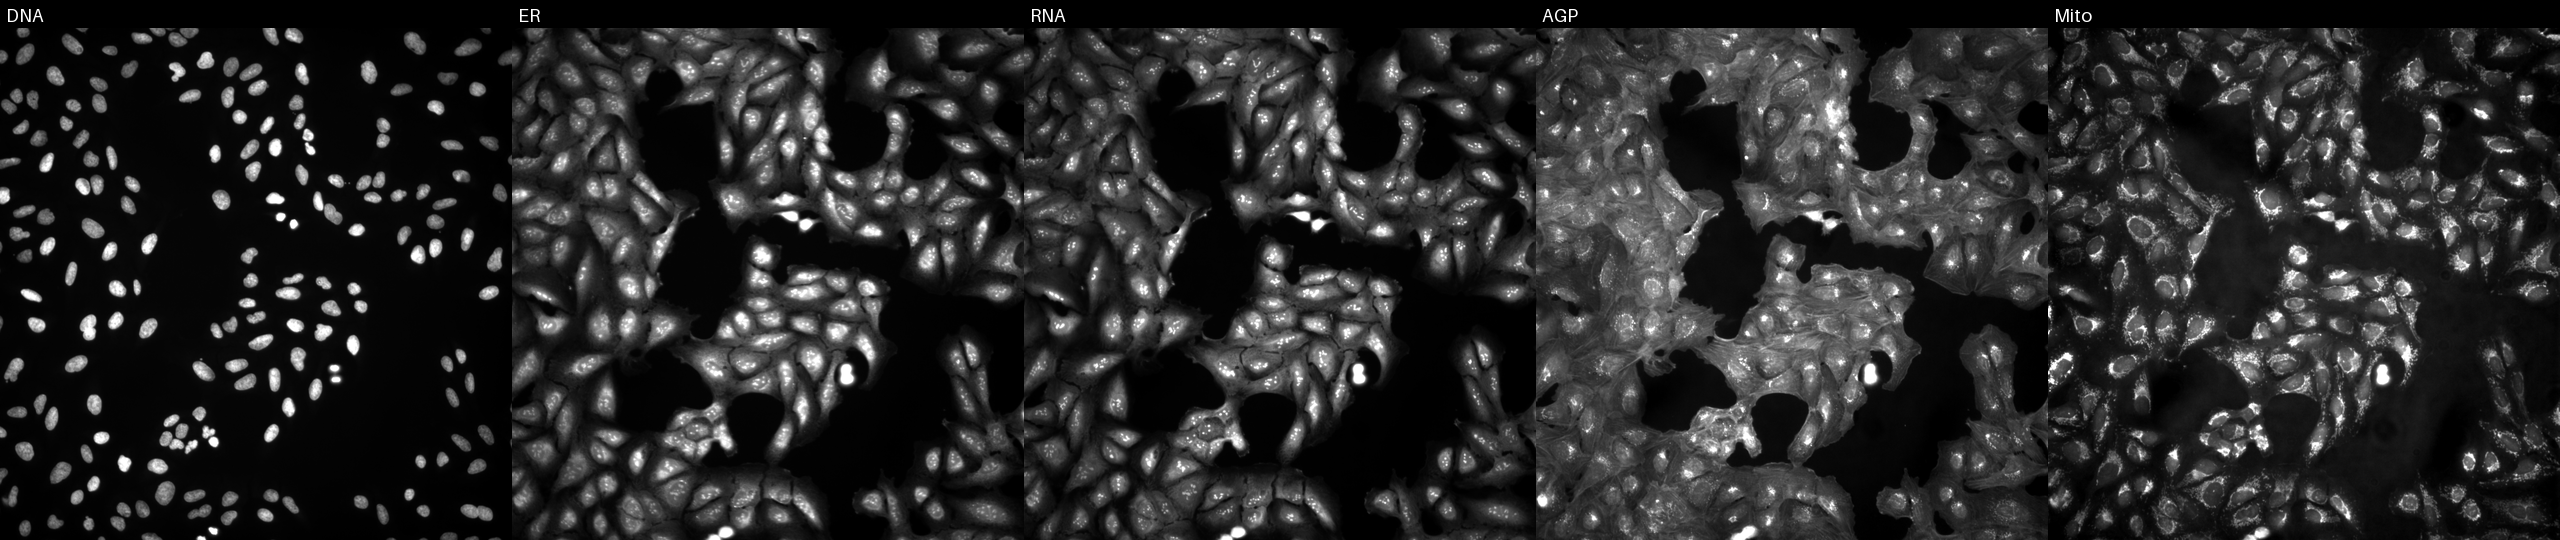
High-content fluorescence microscopy (Cell Painting). Cell line: U2OS. Perturbation: untreated (empty-well control) (JUMP id JCP2022_999999). The five panels, left to right, show Hoechst 33342, concanavalin A, SYTO 14, phalloidin and WGA, MitoTracker. Source 4, plate BR00123946, well K07.